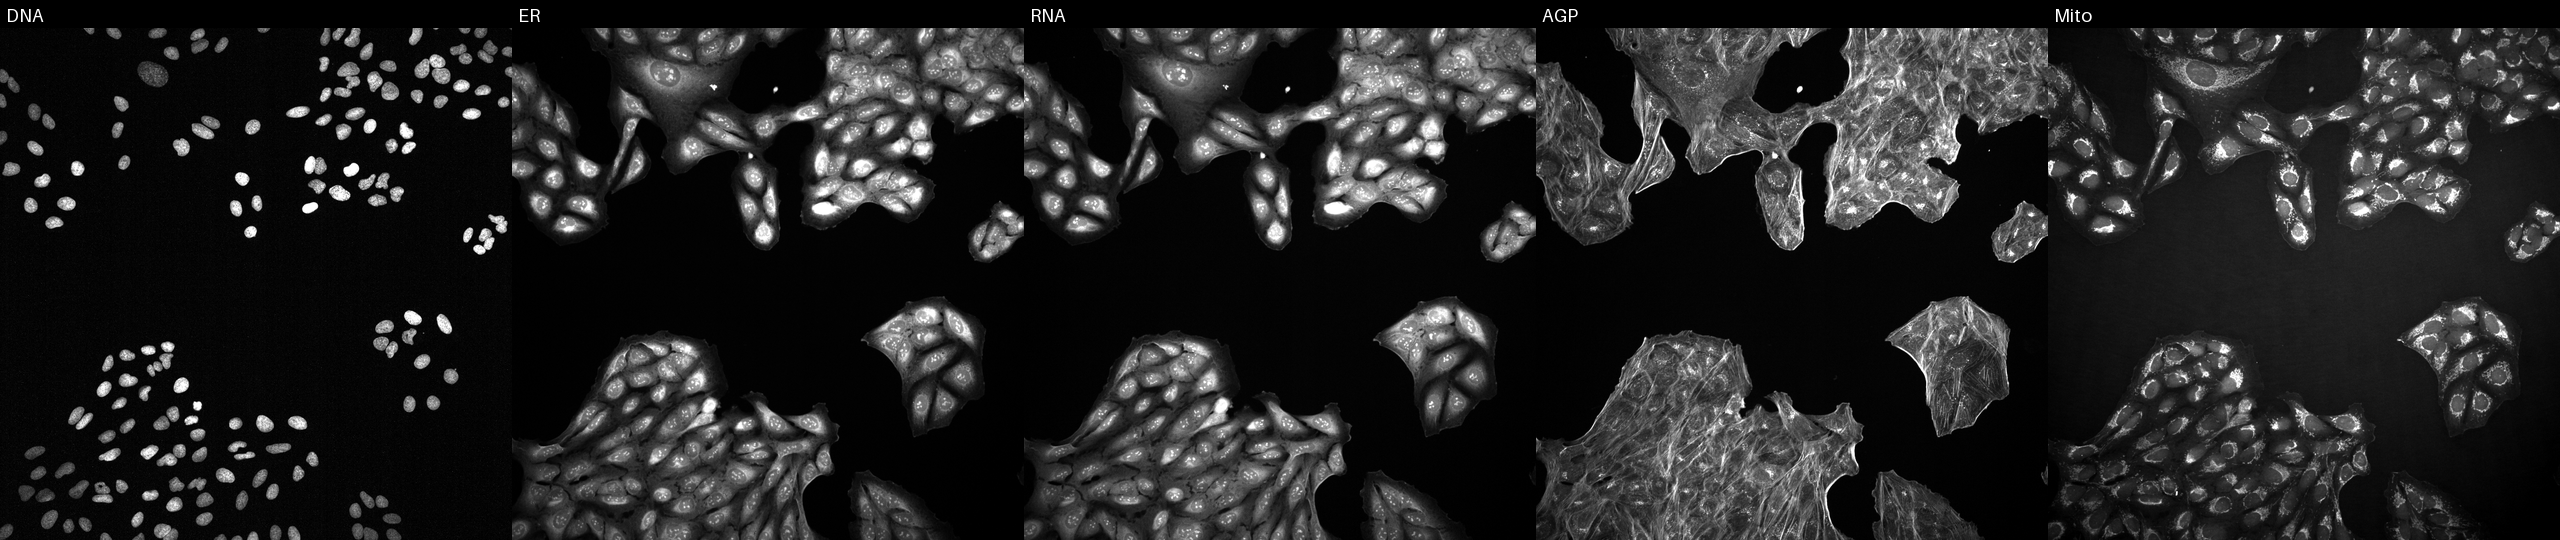
Five-channel Cell Painting image of U2OS cells treated with a small-molecule compound (InChIKey LPGBXHWIQNZEJB-UHFFFAOYSA-N) (JUMP id JCP2022_050873). Channels (left→right): DNA, ER, RNA, AGP, and Mito.